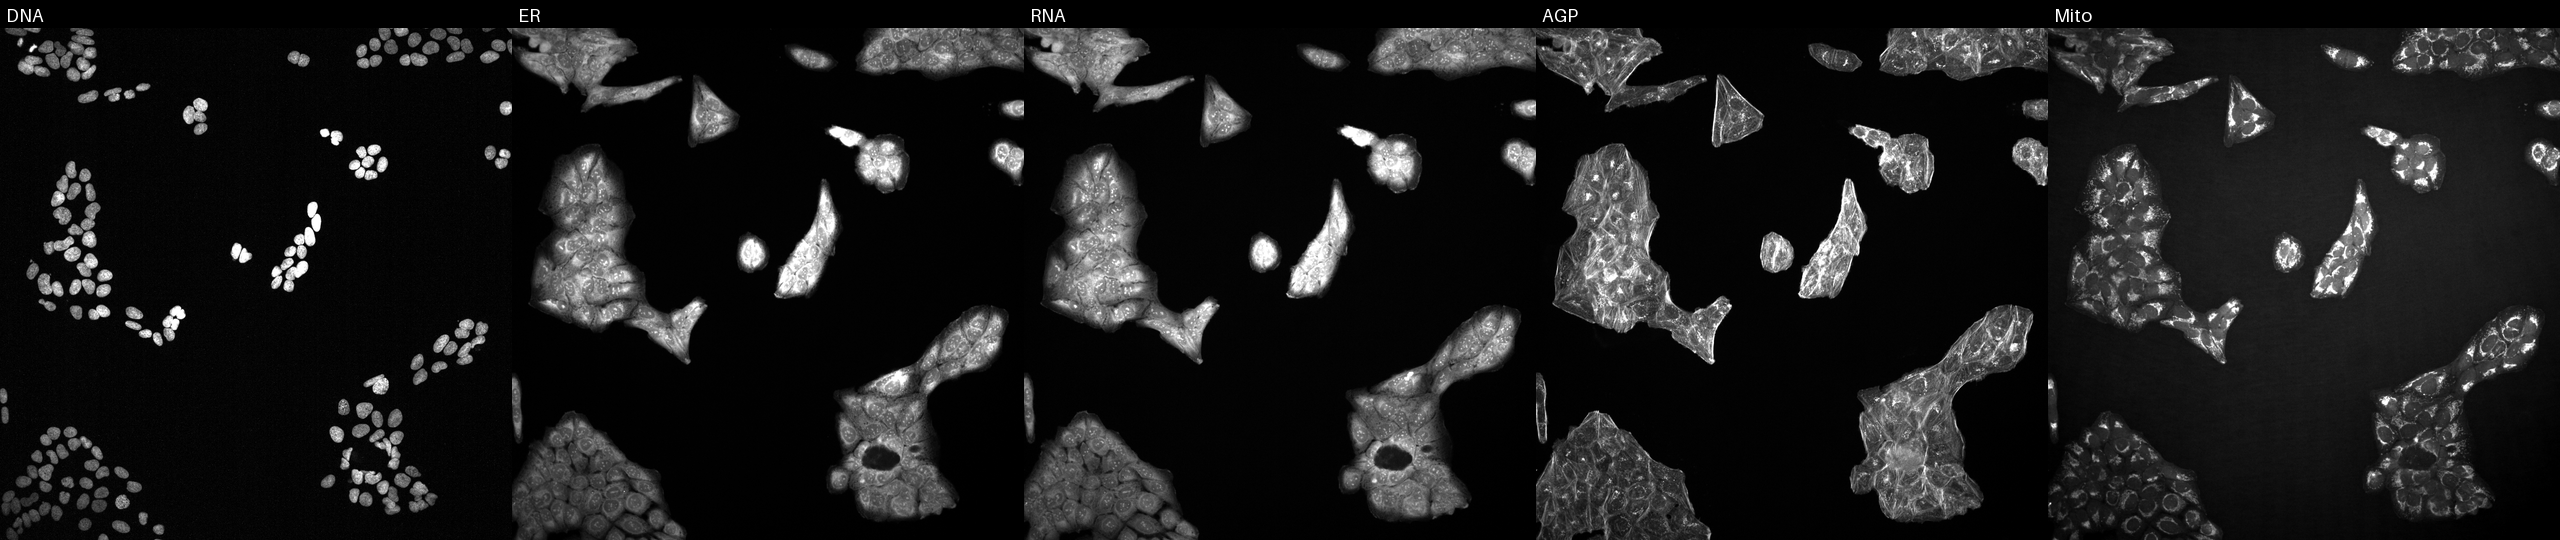
Five-channel Cell Painting image of U2OS cells treated with a small-molecule compound (InChIKey ZVPDNRVYHLRXLX-UHFFFAOYSA-N) (JUMP id JCP2022_115963). From left to right: Hoechst 33342, concanavalin A, SYTO 14, phalloidin and WGA, MitoTracker. Source 2, plate 1053600674, well B04.